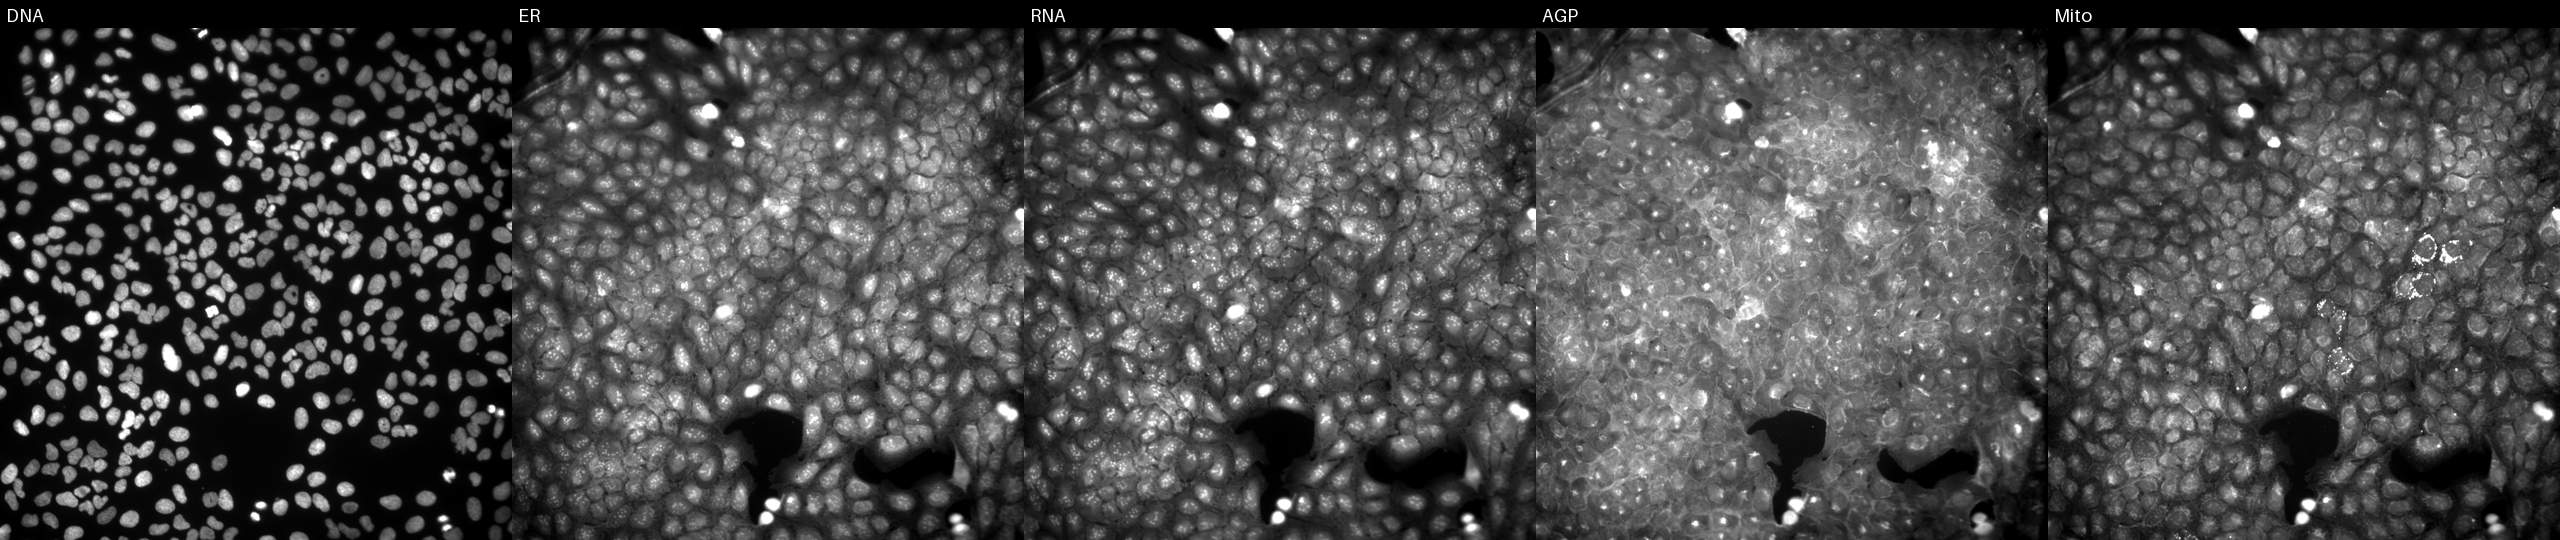
U2OS cells, Cell Painting assay, perturbed with a small-molecule compound (InChIKey HEJBUTYETGXHEA-UHFFFAOYSA-N) [SMILES: COc1ccc(-c2c(C(F)(F)F)oc3cc(OC(=O)c4cccnc4)ccc3c2=O)cc1OC]. The five panels, left to right, show Hoechst 33342, concanavalin A, SYTO 14, phalloidin and WGA, MitoTracker. Each panel is percentile-stretched 16-bit fluorescence.